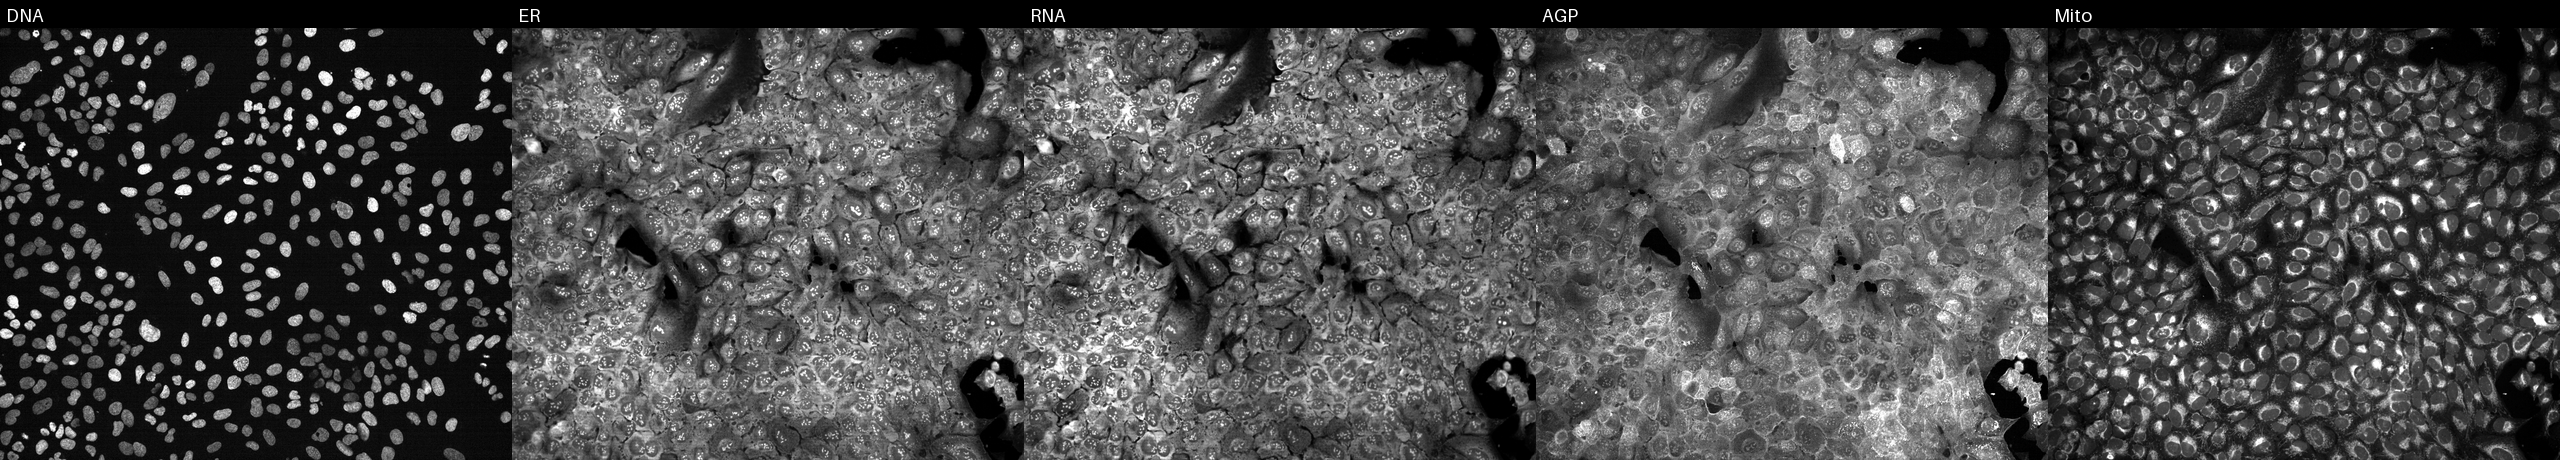
U2OS cells, Cell Painting assay, CRISPR-edited to disrupt TUBAL3. From left to right: DNA, ER, RNA, AGP, and Mito. Each panel is percentile-stretched 16-bit fluorescence.